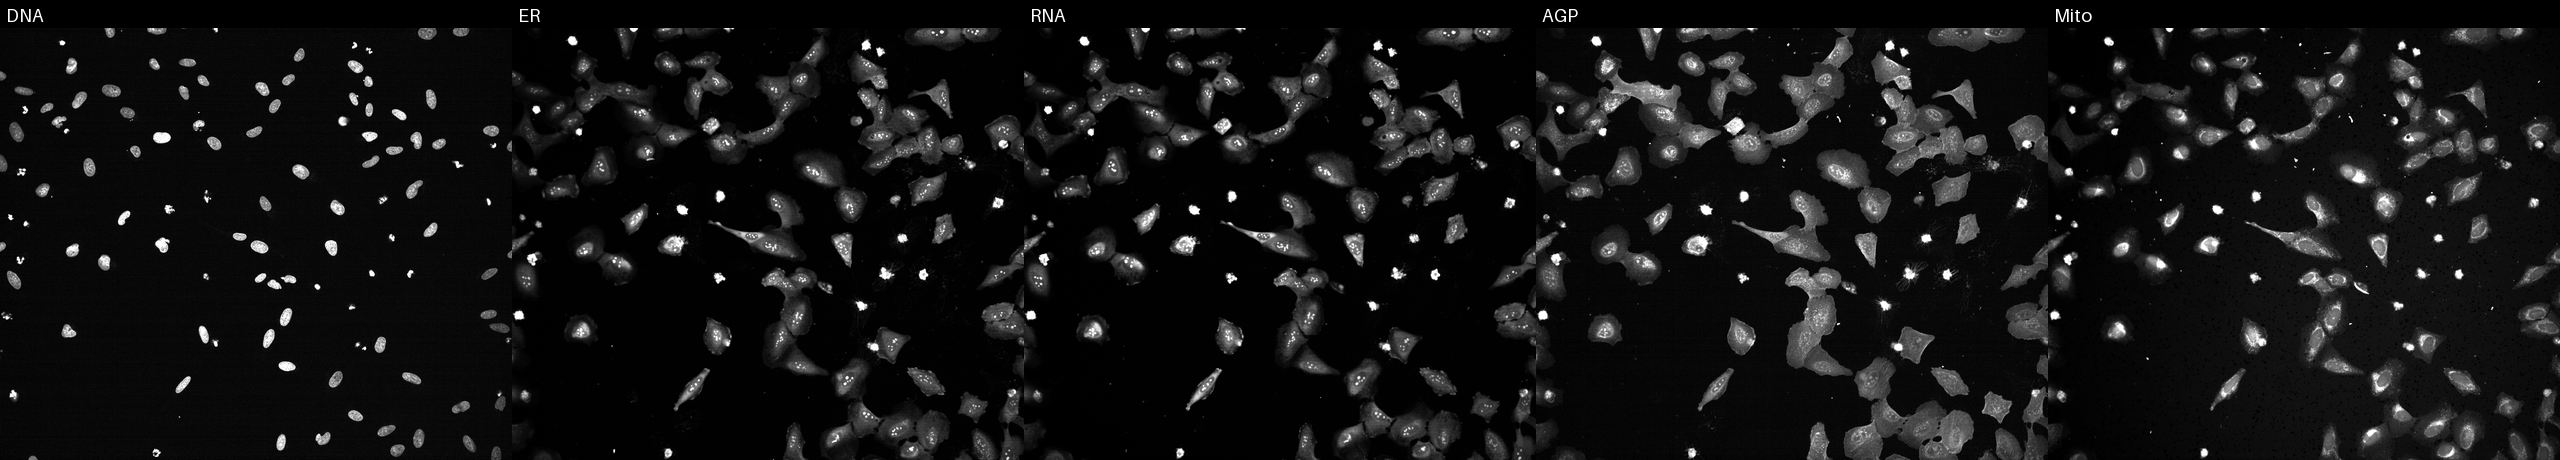
JUMP Cell Painting — CRISPR plate. U2OS cells treated with TC-S-7004 (positive-control compound). Panels show, left to right, DNA (nuclei); ER (endoplasmic reticulum); RNA (nucleoli and cytoplasmic RNA); AGP (actin cytoskeleton, Golgi, and plasma membrane); Mito (mitochondria). Source 13, plate CP-CC9-R5-01, well L24.